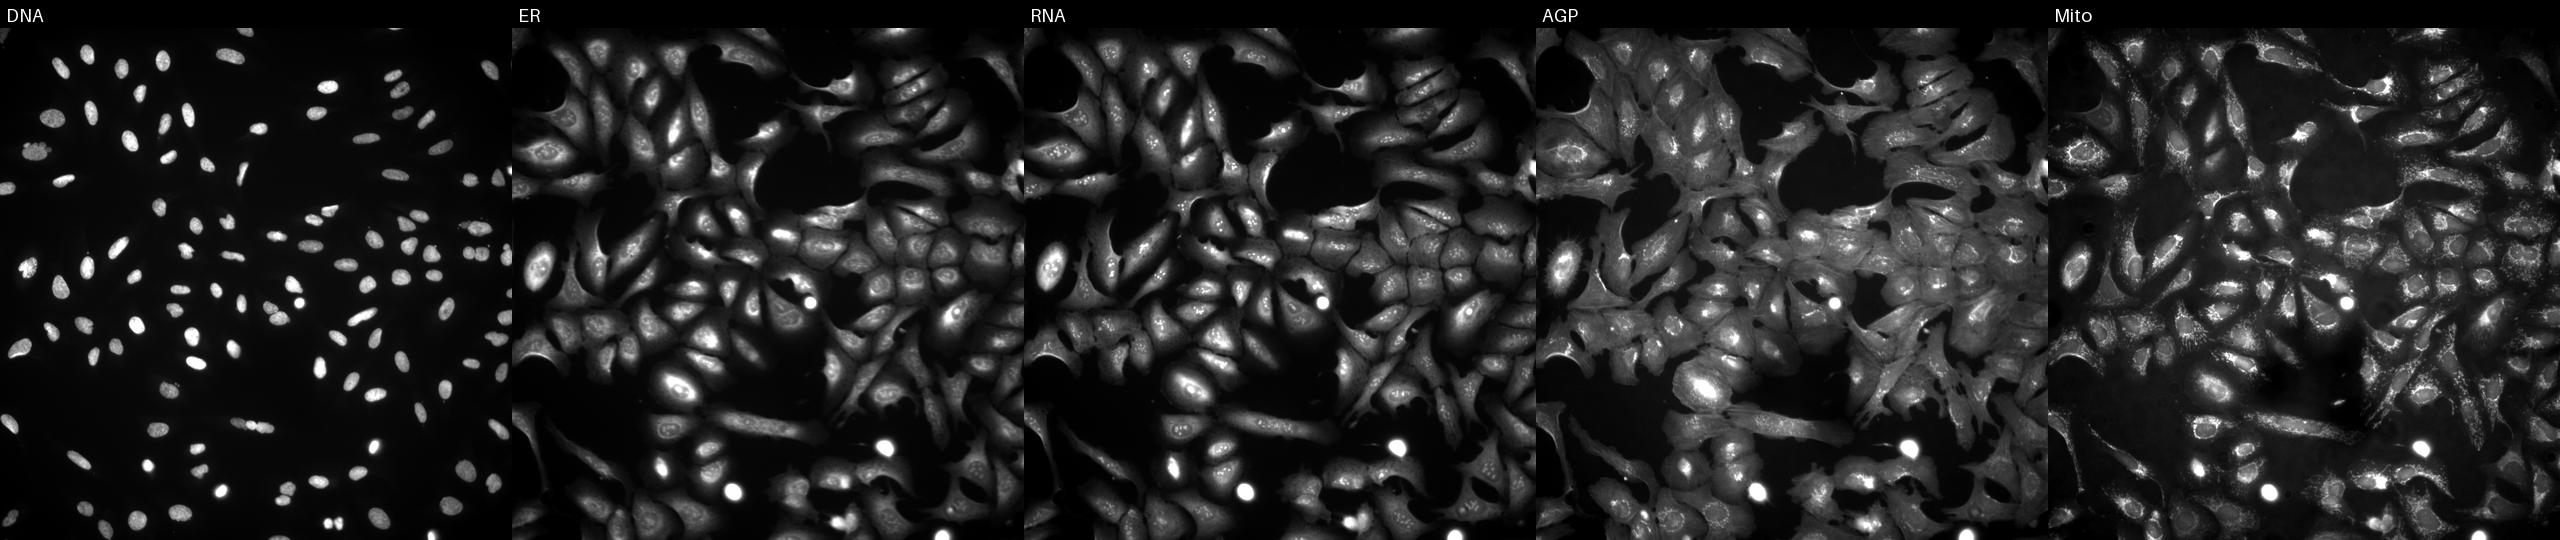
From left to right: Hoechst 33342, concanavalin A, SYTO 14, phalloidin and WGA, MitoTracker. U2OS osteosarcoma cells overexpressing DAZ1 via ORF transduction. Cell Painting assay, JUMP-CP dataset.